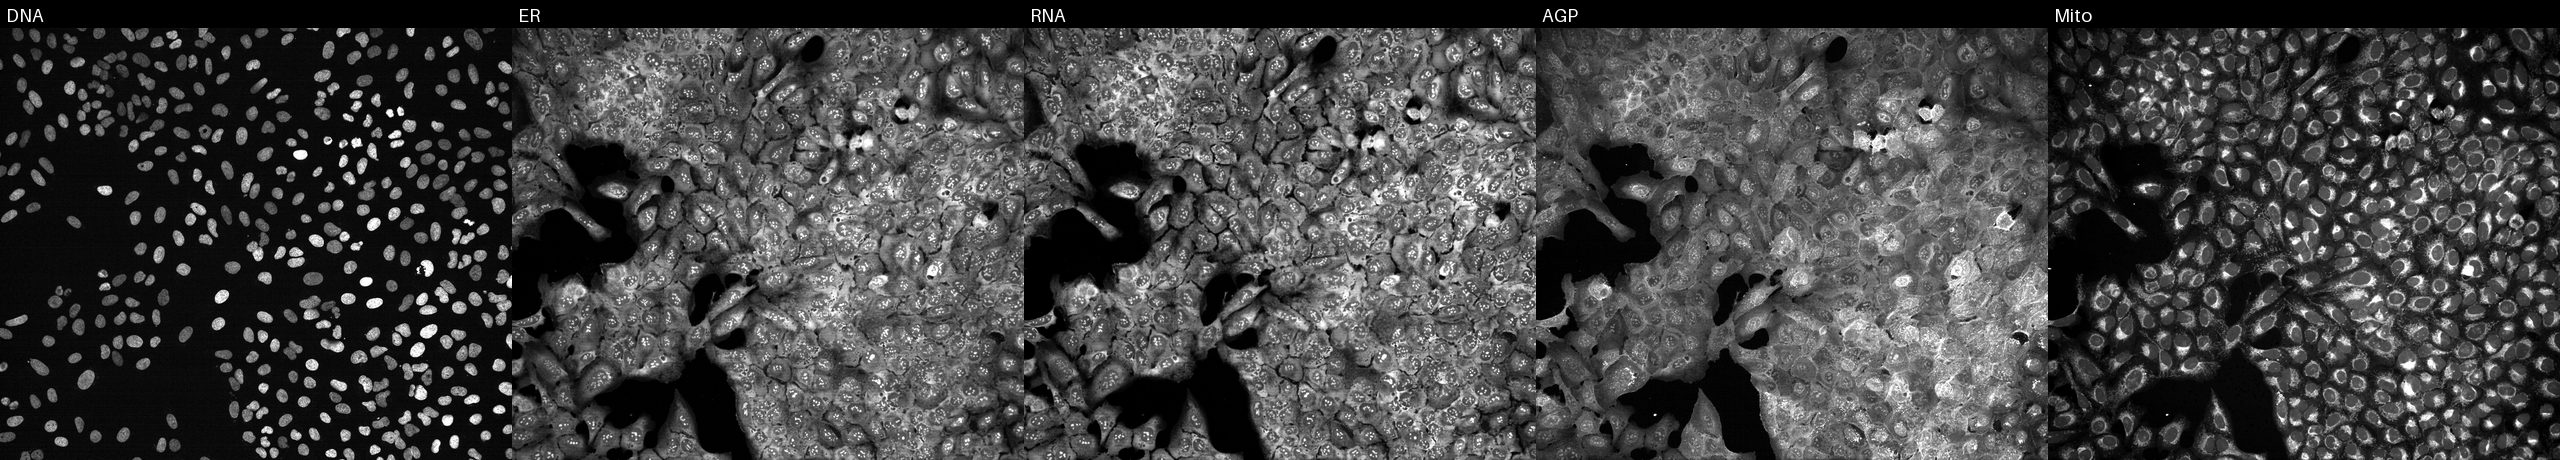
High-content fluorescence microscopy (Cell Painting). Cell line: U2OS. Perturbation: CRISPR-edited to disrupt DDX25 (JUMP id JCP2022_801730). From left to right: DNA, ER, RNA, AGP, and Mito.